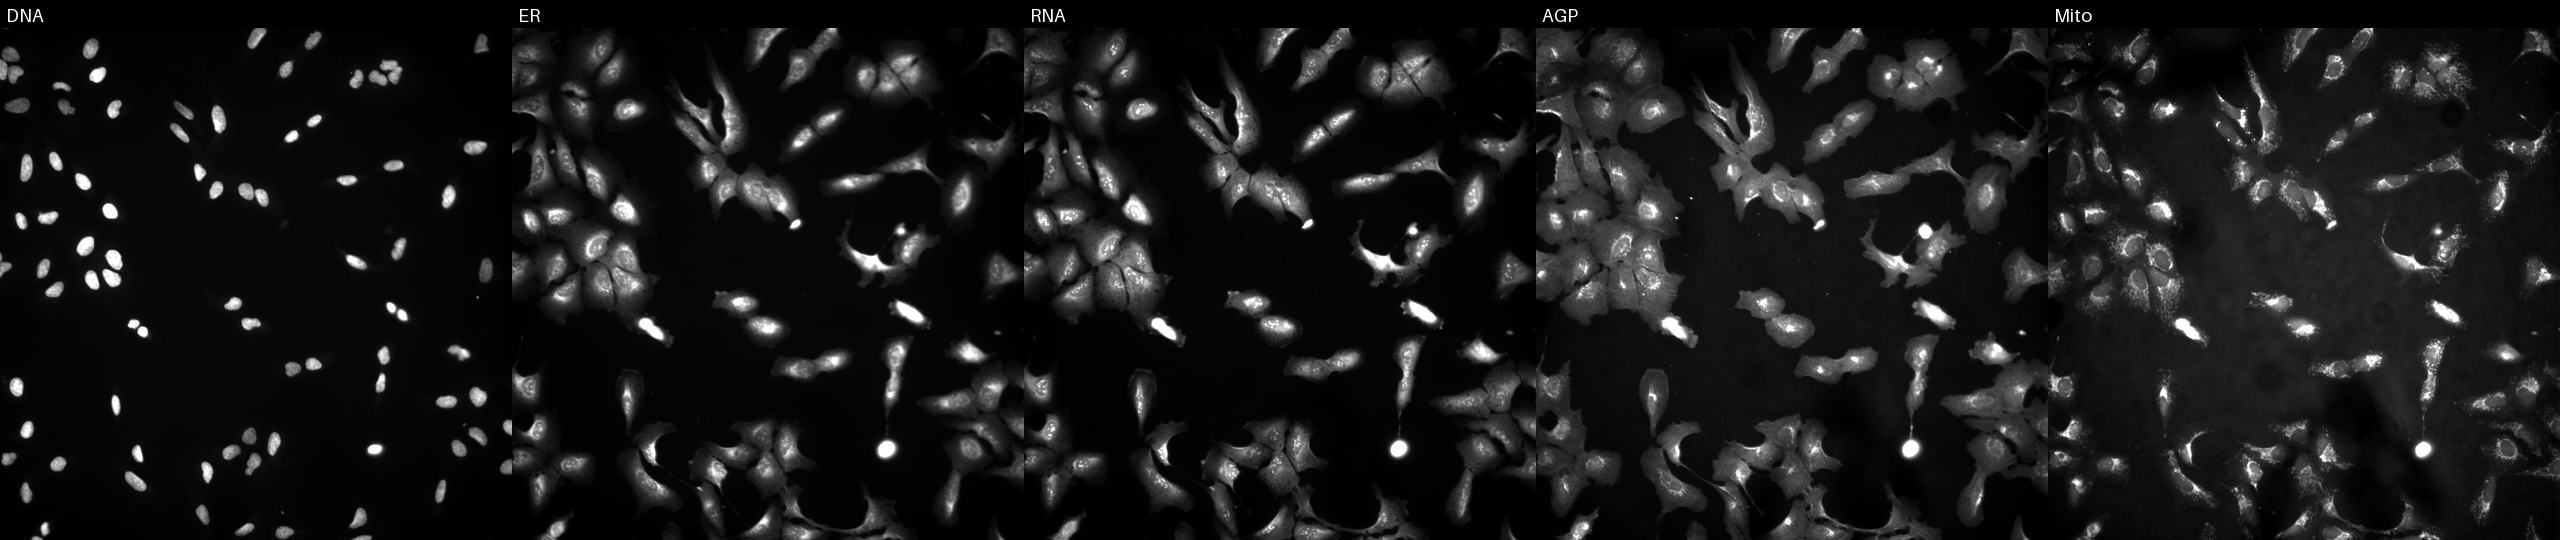
This image strip shows the five Cell Painting channels for a single field of U2OS cells with RSPRY1 overexpressed (ORF). From left to right: DNA (nuclei); ER (endoplasmic reticulum); RNA (nucleoli and cytoplasmic RNA); AGP (actin cytoskeleton, Golgi, and plasma membrane); Mito (mitochondria).